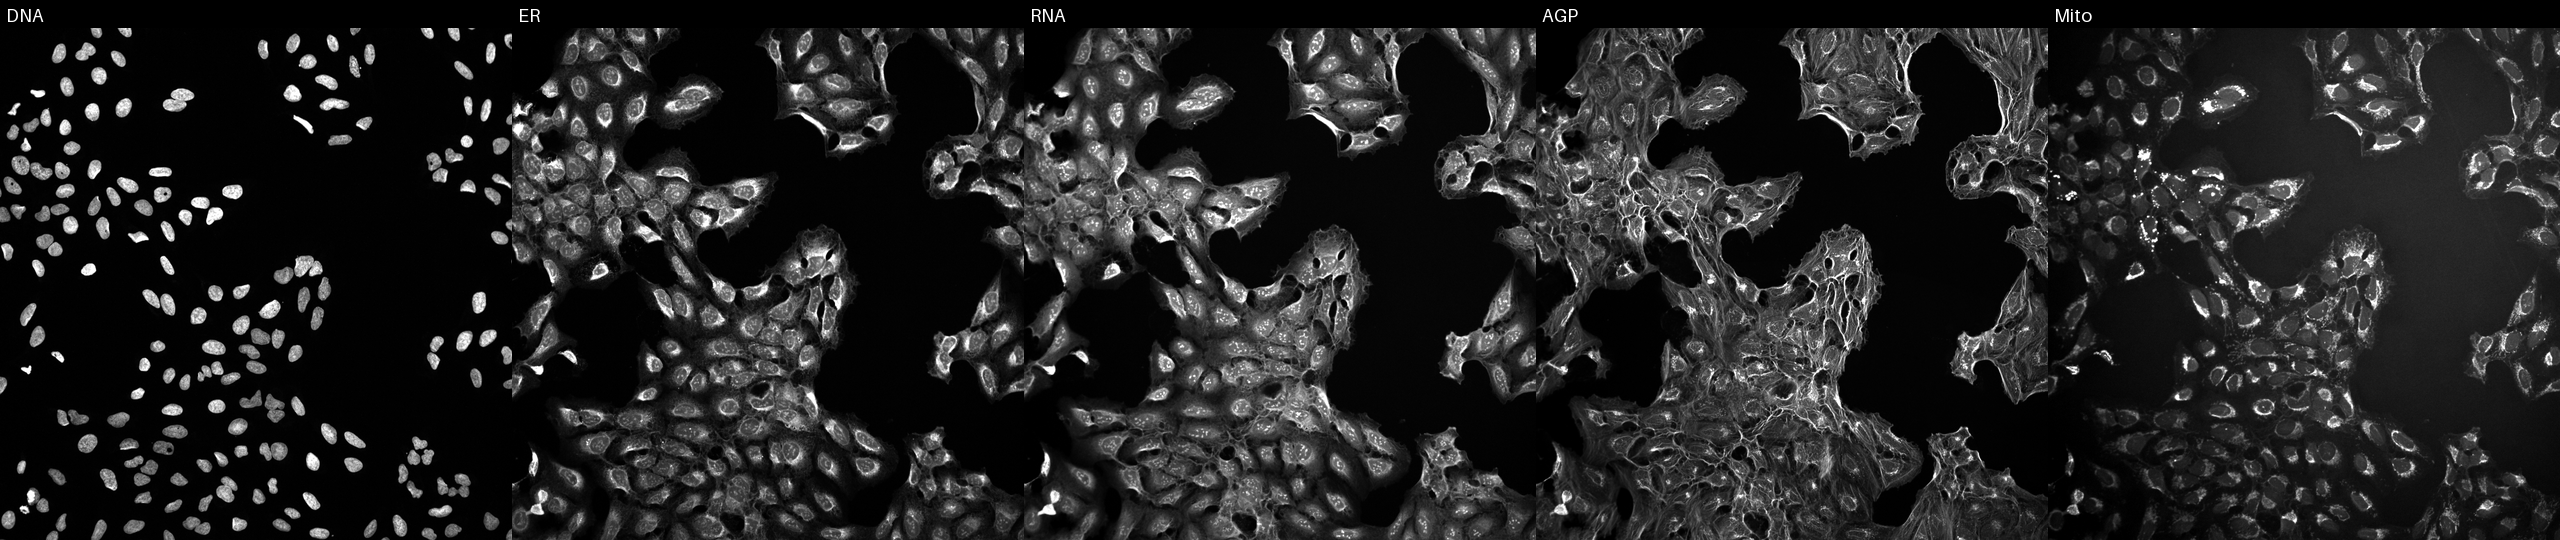
U2OS cells, Cell Painting assay, in an empty control well (no perturbation) (JUMP id JCP2022_999999). Panels show, left to right, DNA, ER, RNA, AGP, and Mito. Each panel is percentile-stretched 16-bit fluorescence. Source 10, plate Dest210531-152324, well L08.